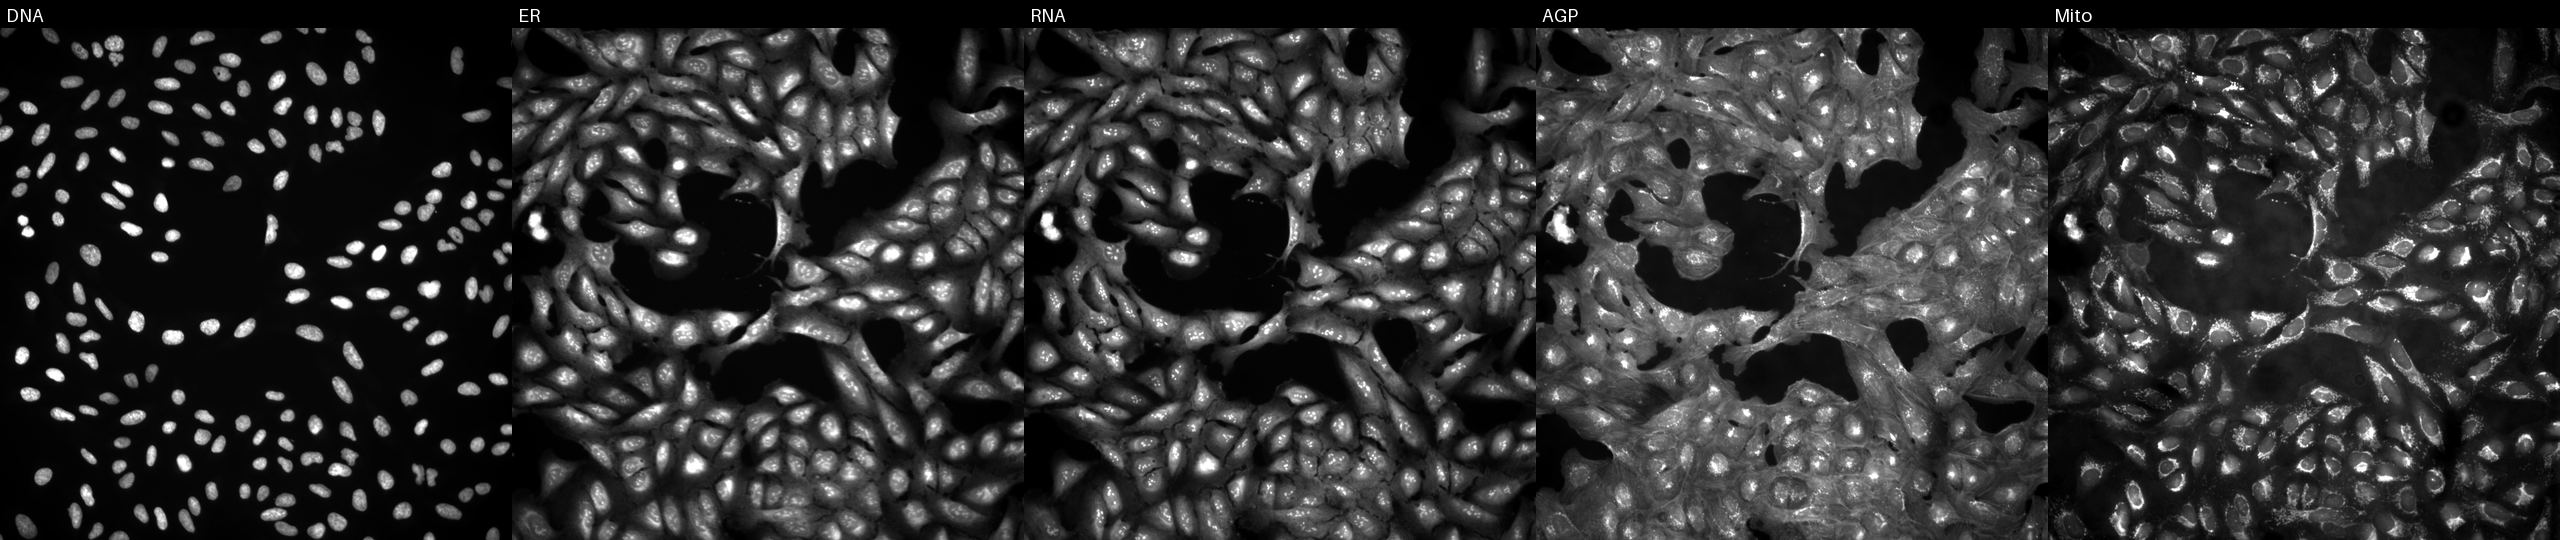
U2OS cells, Cell Painting assay, in an empty control well (no perturbation). From left to right: Hoechst 33342, concanavalin A, SYTO 14, phalloidin and WGA, MitoTracker. Each panel is percentile-stretched 16-bit fluorescence. Source 4, plate BR00123946, well L13.